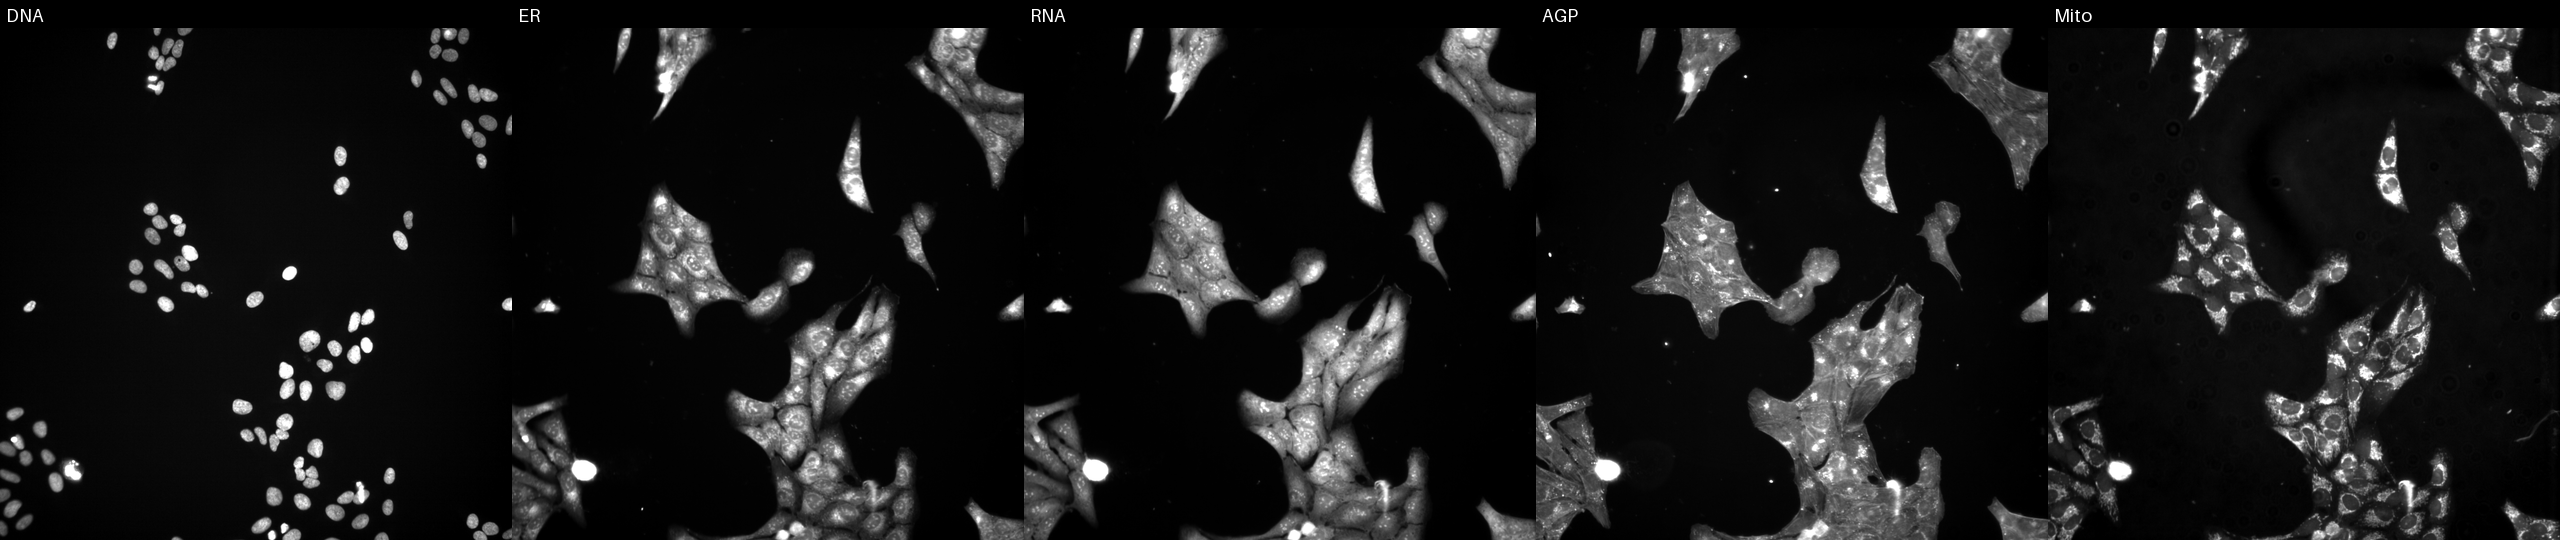
JUMP Cell Painting — TARGET2 plate. U2OS cells treated with a small-molecule compound (InChIKey UXUQIRNFBFRPAC-UHFFFAOYSA-N). From left to right: DNA (nuclei); ER (endoplasmic reticulum); RNA (nucleoli and cytoplasmic RNA); AGP (actin cytoskeleton, Golgi, and plasma membrane); Mito (mitochondria). Source 3, plate JCPQC053, well P01.